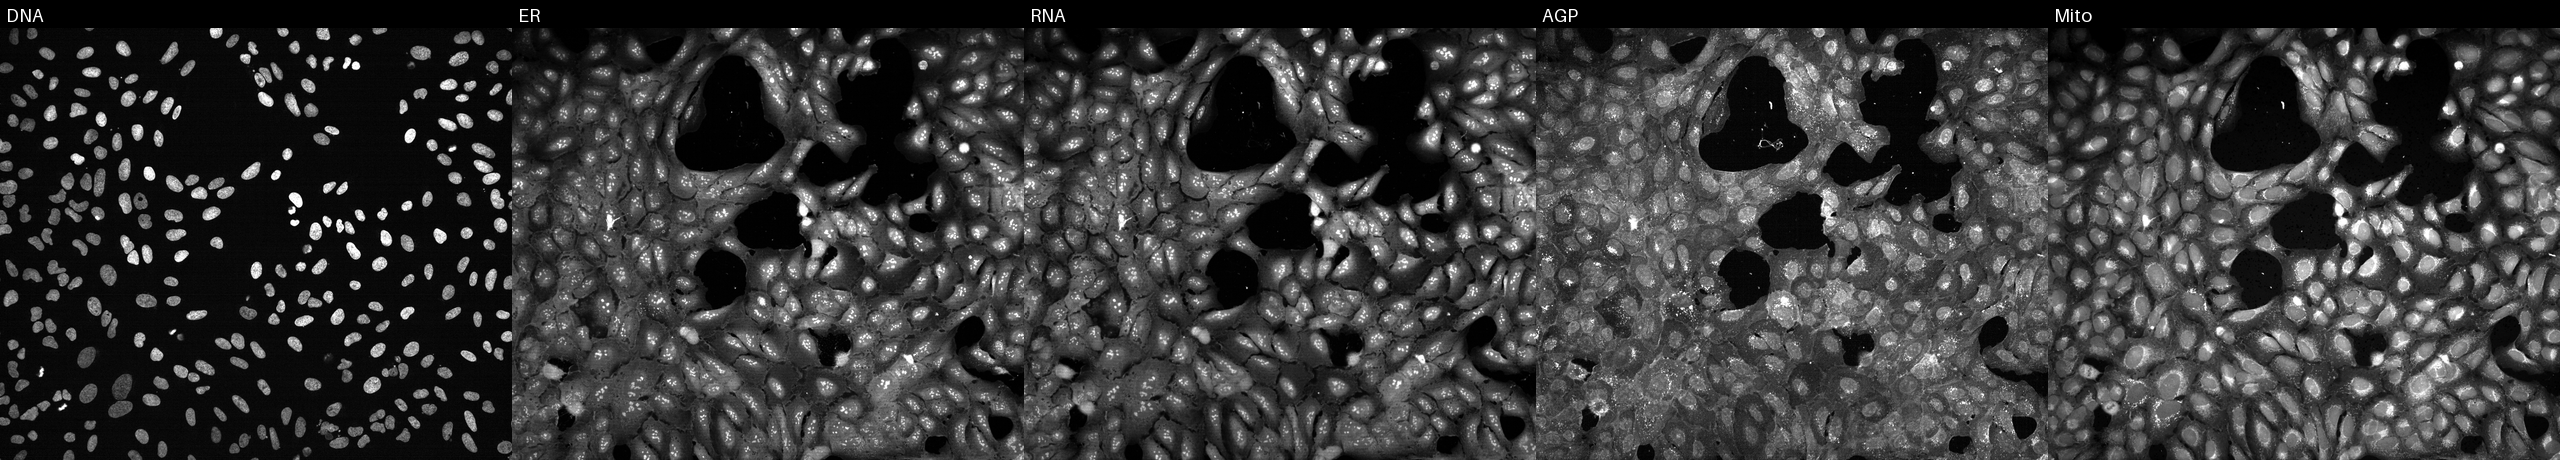
JUMP Cell Painting — CRISPR plate. U2OS cells CRISPR-edited to disrupt FANCA (JUMP id JCP2022_802263). The five panels, left to right, show DNA (nuclei); ER (endoplasmic reticulum); RNA (nucleoli and cytoplasmic RNA); AGP (actin cytoskeleton, Golgi, and plasma membrane); Mito (mitochondria). Source 13, plate CP-CC9-R1-01, well P10.